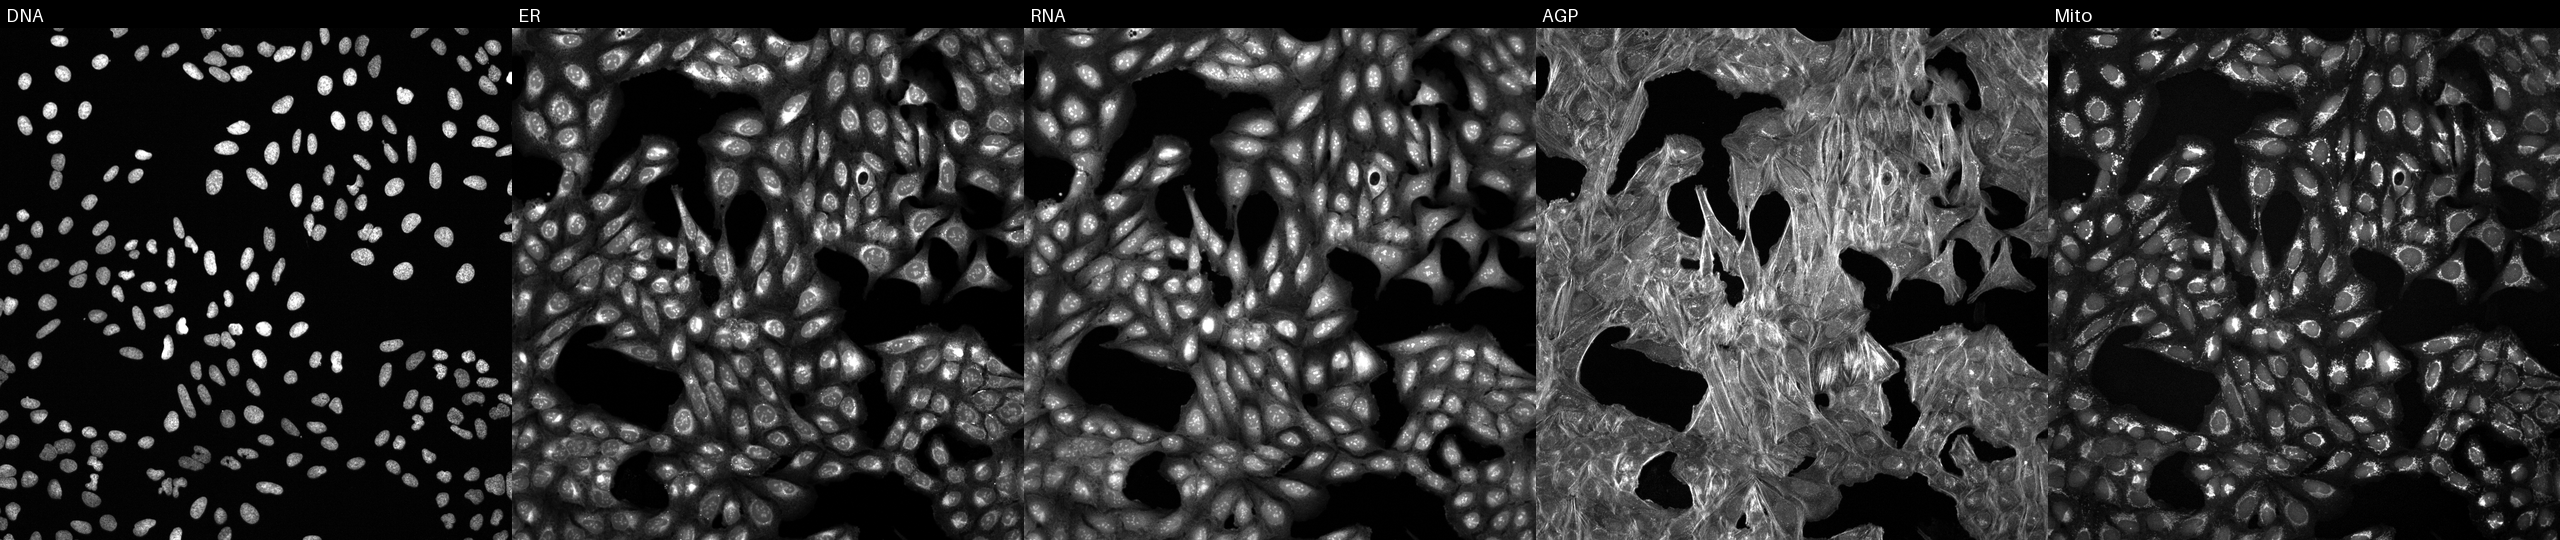
High-content fluorescence microscopy (Cell Painting). Cell line: U2OS. Perturbation: treated with DMSO vehicle only (negative control) (JUMP id JCP2022_033924). The five panels, left to right, show Hoechst 33342, concanavalin A, SYTO 14, phalloidin and WGA, MitoTracker.